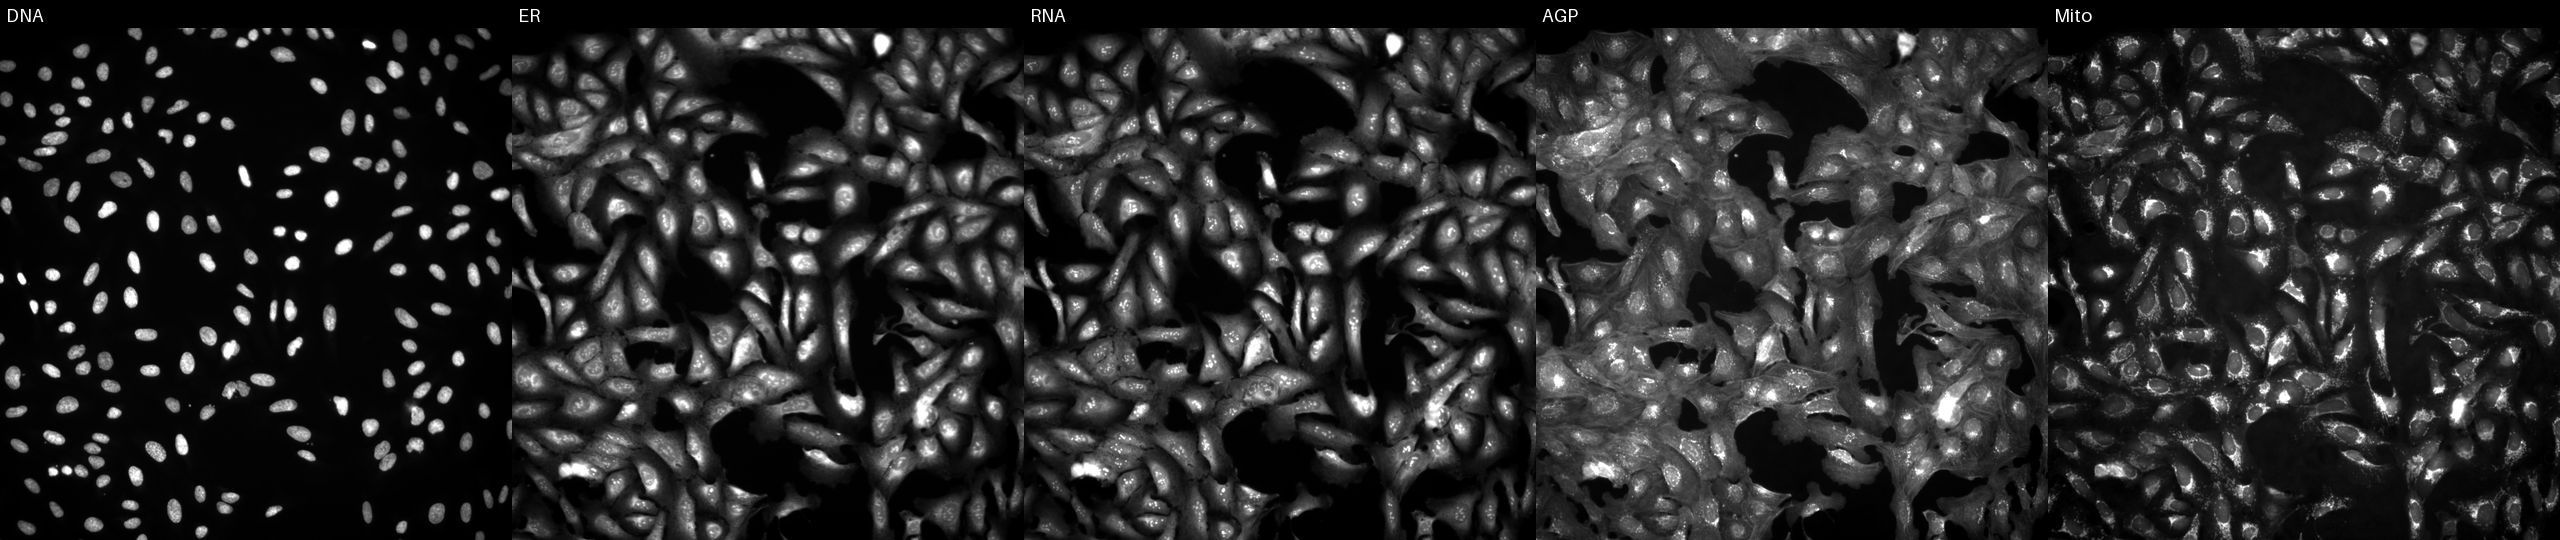
This image strip shows the five Cell Painting channels for a single field of U2OS cells in an empty control well (no perturbation). From left to right: Hoechst 33342, concanavalin A, SYTO 14, phalloidin and WGA, MitoTracker. Source 4, plate BR00124793, well G14.